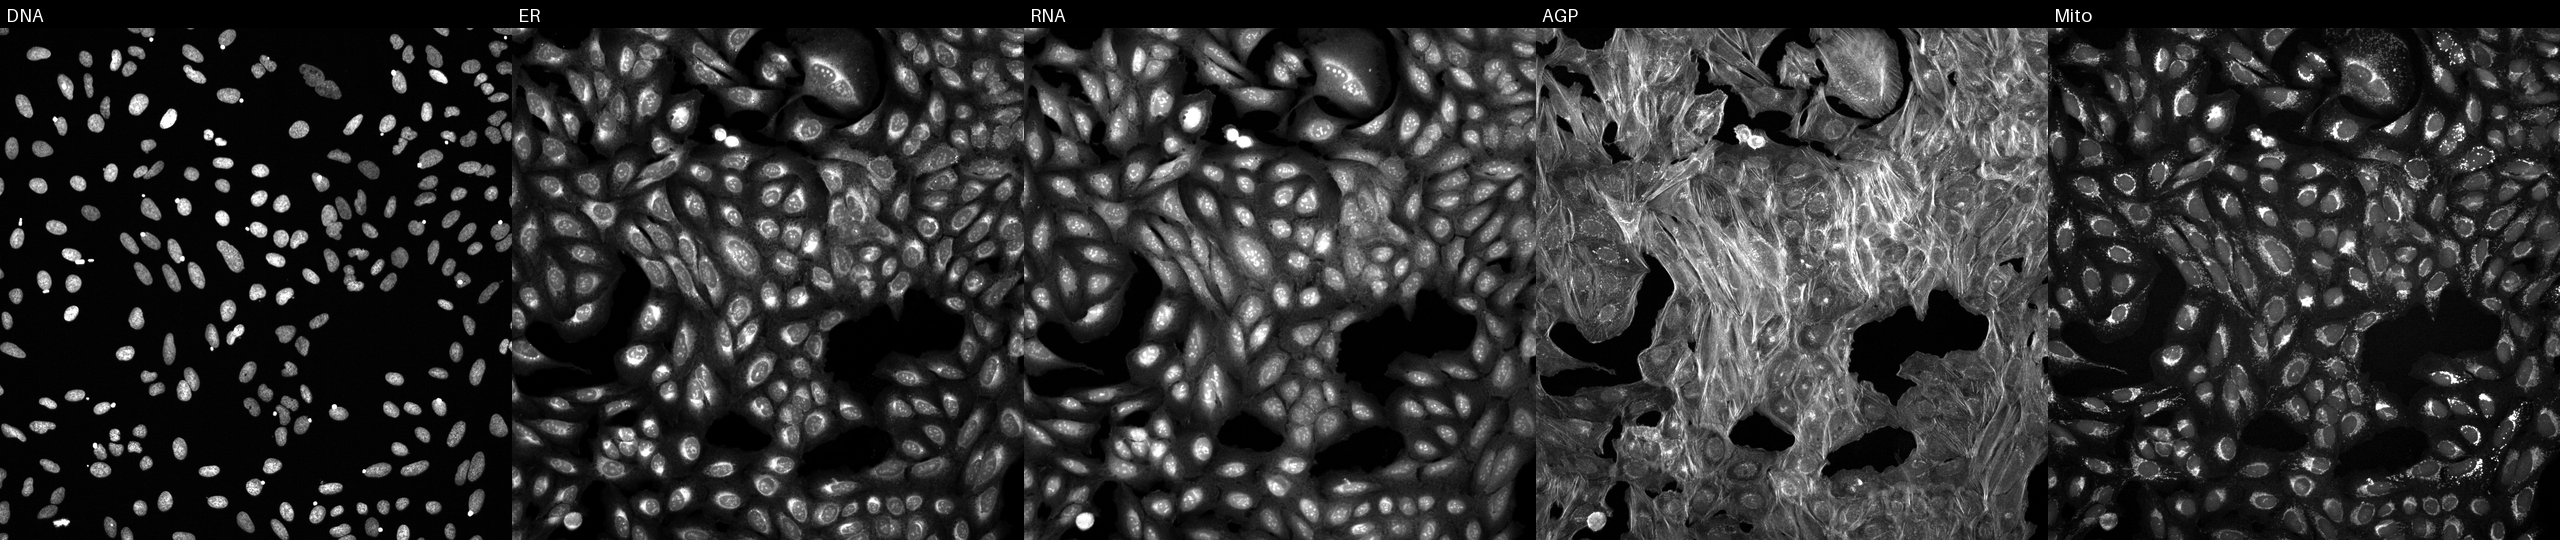
JUMP Cell Painting — COMPOUND plate. U2OS cells perturbed with a small-molecule compound (InChIKey MUXNJHRATDZJTN-UHFFFAOYSA-N) [SMILES: Cc1cc(C(=O)NC(C)C(C)C)nc2c1c(-c1ccccc1)nn2-c1cccc(F)c1] (JUMP id JCP2022_056696). Channels (left→right): DNA (nuclei); ER (endoplasmic reticulum); RNA (nucleoli and cytoplasmic RNA); AGP (actin cytoskeleton, Golgi, and plasma membrane); Mito (mitochondria). Source 6, plate 110000293083, well L09.